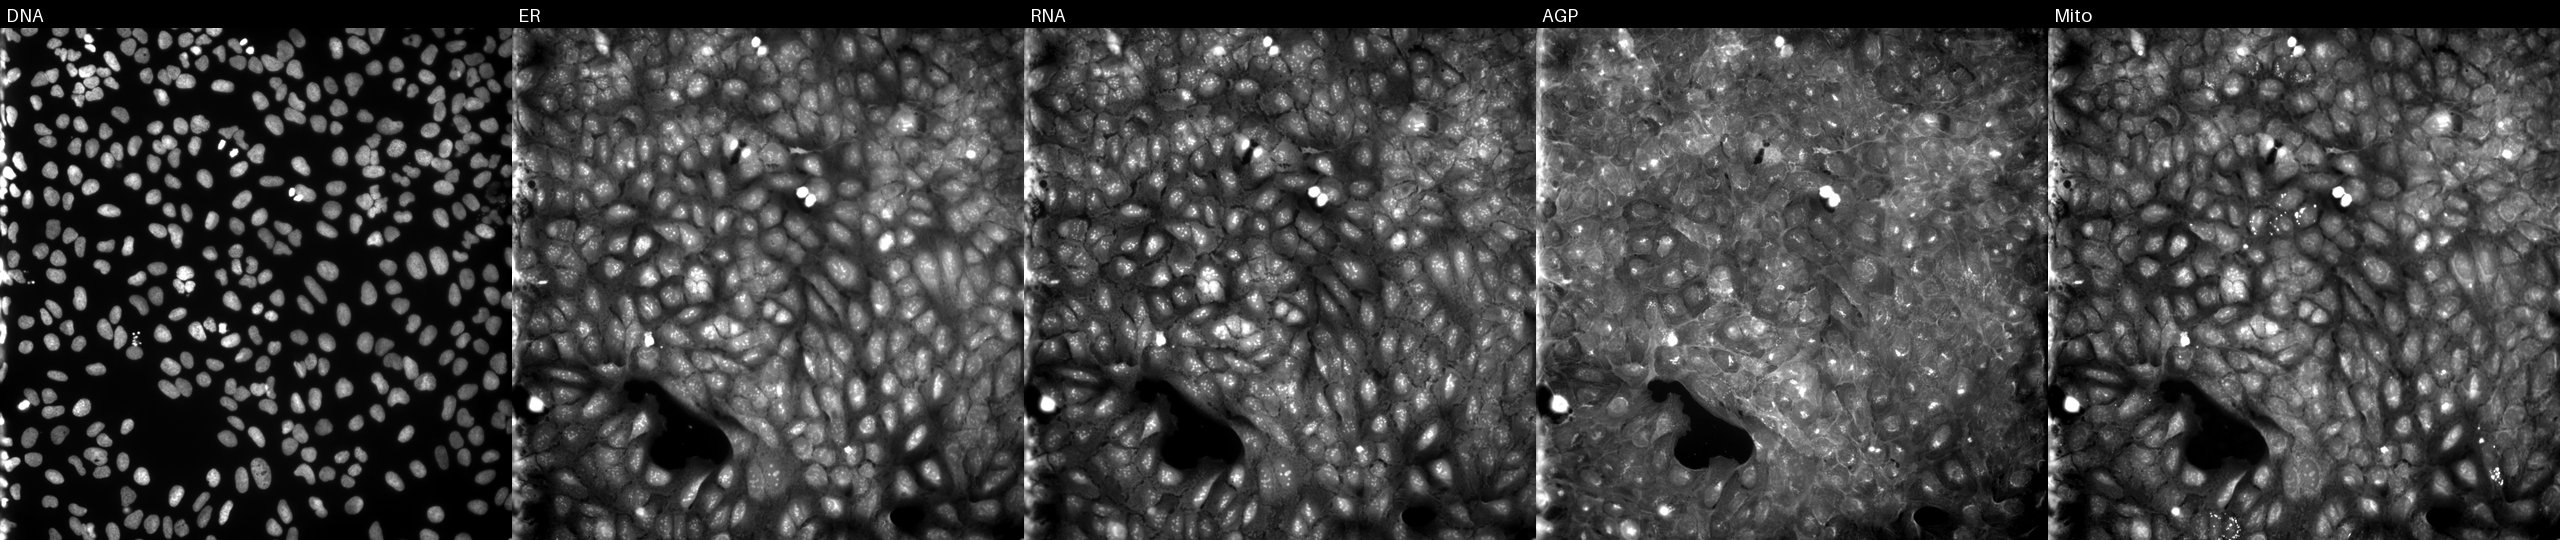
U2OS cells, Cell Painting assay, treated with a small-molecule compound (InChIKey XKLDKAMMUWCFJZ-UHFFFAOYSA-N) (JUMP id JCP2022_104226). From left to right: DNA, ER, RNA, AGP, and Mito. Each panel is percentile-stretched 16-bit fluorescence.